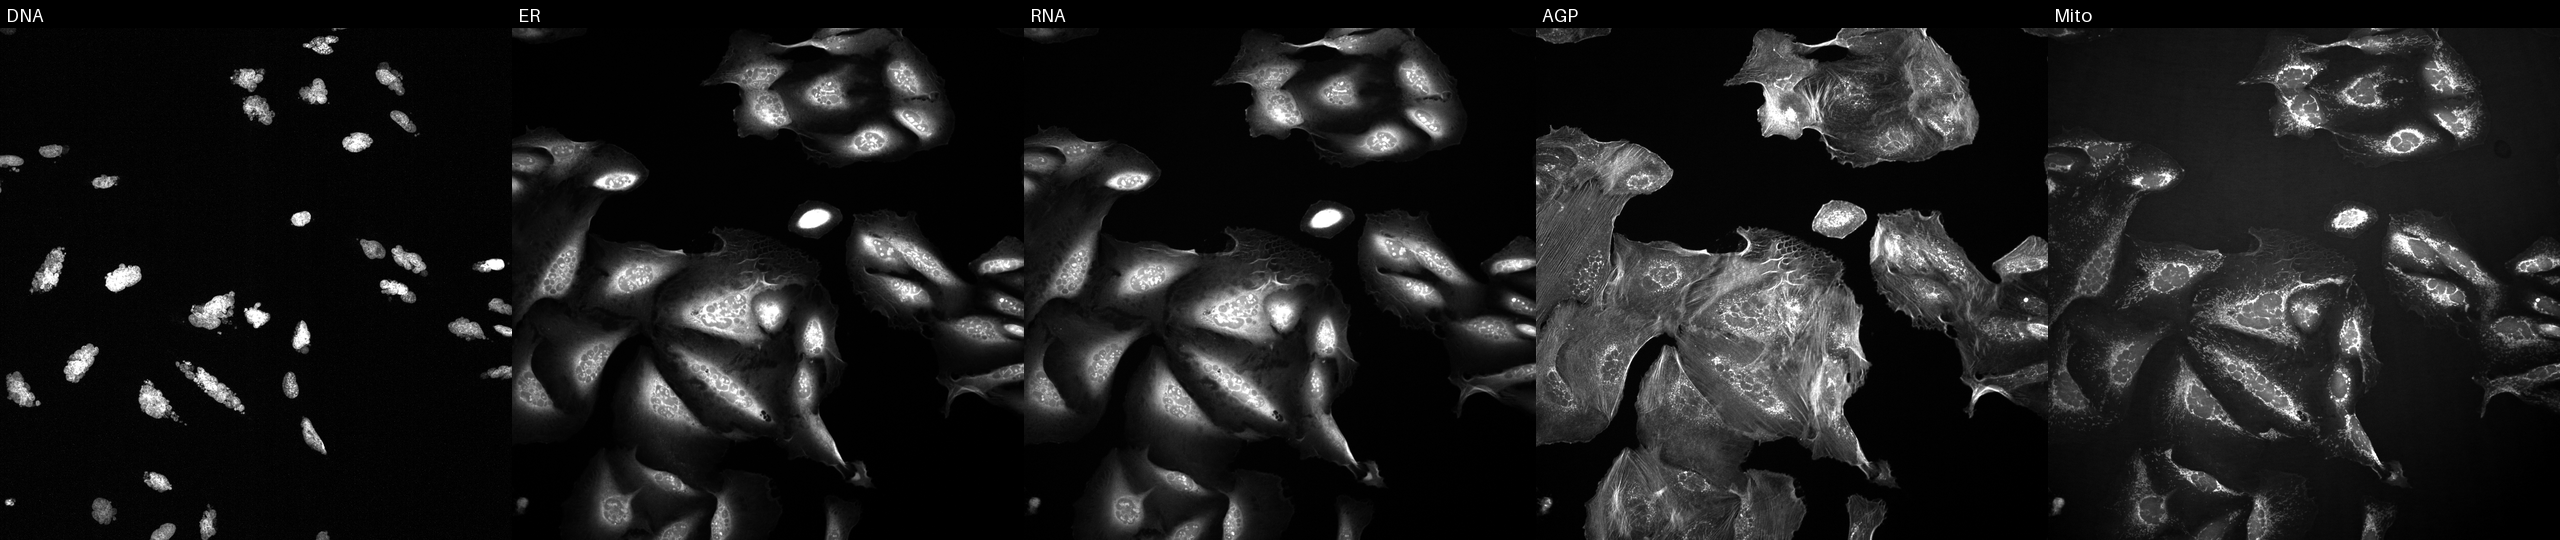
JUMP Cell Painting — COMPOUND plate. U2OS cells treated with AMG900 (positive-control compound). Channels (left→right): Hoechst 33342, concanavalin A, SYTO 14, phalloidin and WGA, MitoTracker.